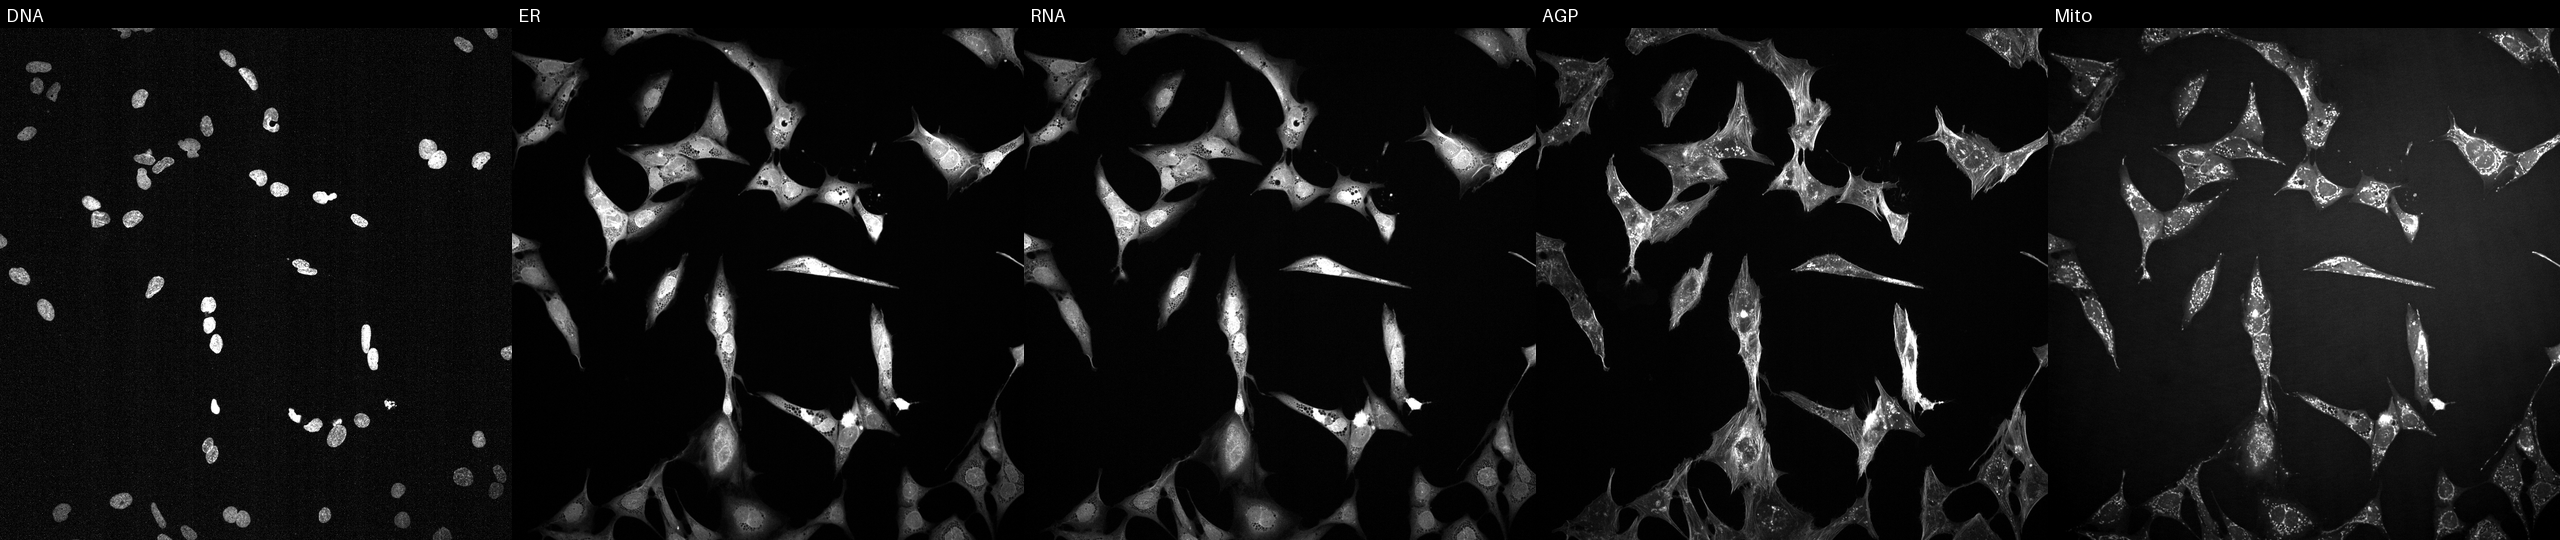
JUMP Cell Painting — TARGET2 plate. U2OS cells exposed to a small-molecule compound (InChIKey XLSYZSRXVVCHLS-UHFFFAOYSA-N). Channels (left→right): DNA (nuclei); ER (endoplasmic reticulum); RNA (nucleoli and cytoplasmic RNA); AGP (actin cytoskeleton, Golgi, and plasma membrane); Mito (mitochondria).